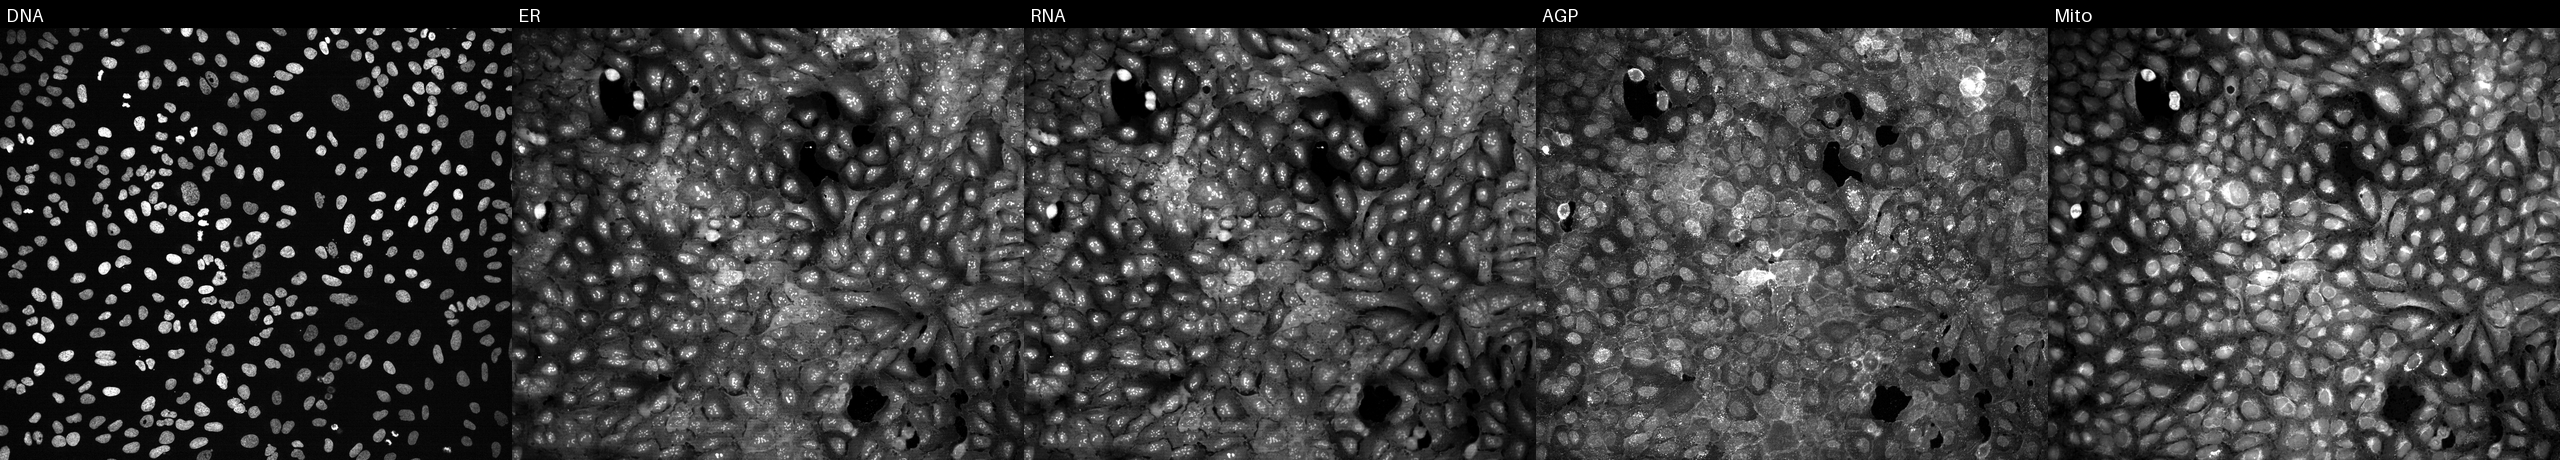
JUMP Cell Painting — CRISPR plate. U2OS cells with no CRISPR guide (negative control) (JUMP id JCP2022_800001). From left to right: Hoechst 33342, concanavalin A, SYTO 14, phalloidin and WGA, MitoTracker.